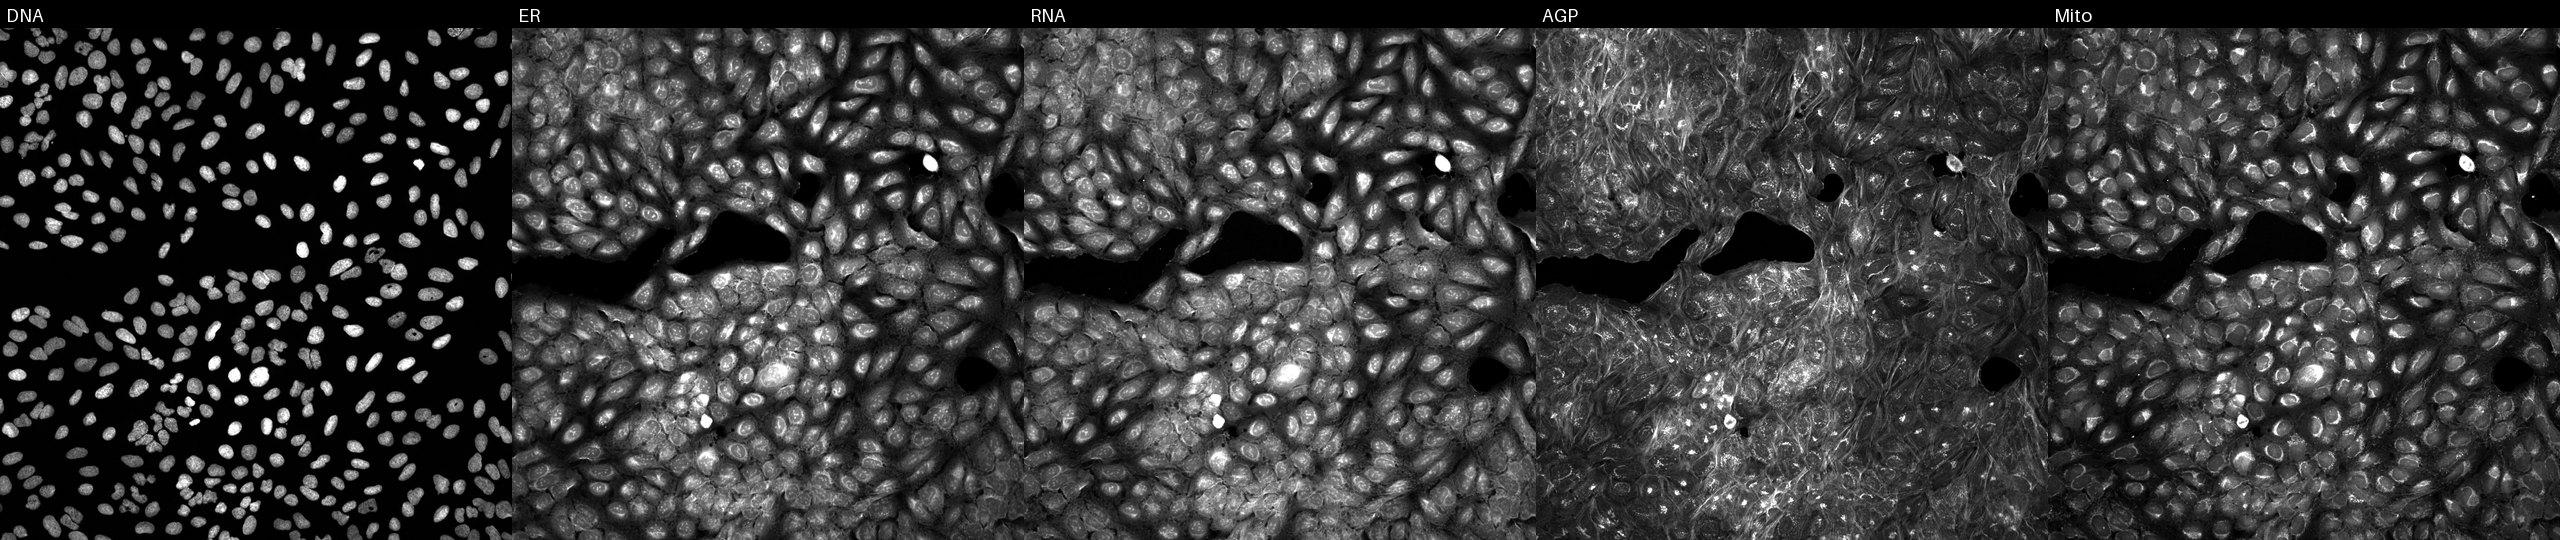
High-content fluorescence microscopy (Cell Painting). Cell line: U2OS. Perturbation: perturbed with a small-molecule compound (InChIKey GWOWOLZXYGTGHM-UHFFFAOYSA-N) (JUMP id JCP2022_028241). The five panels, left to right, show DNA, ER, RNA, AGP, and Mito.